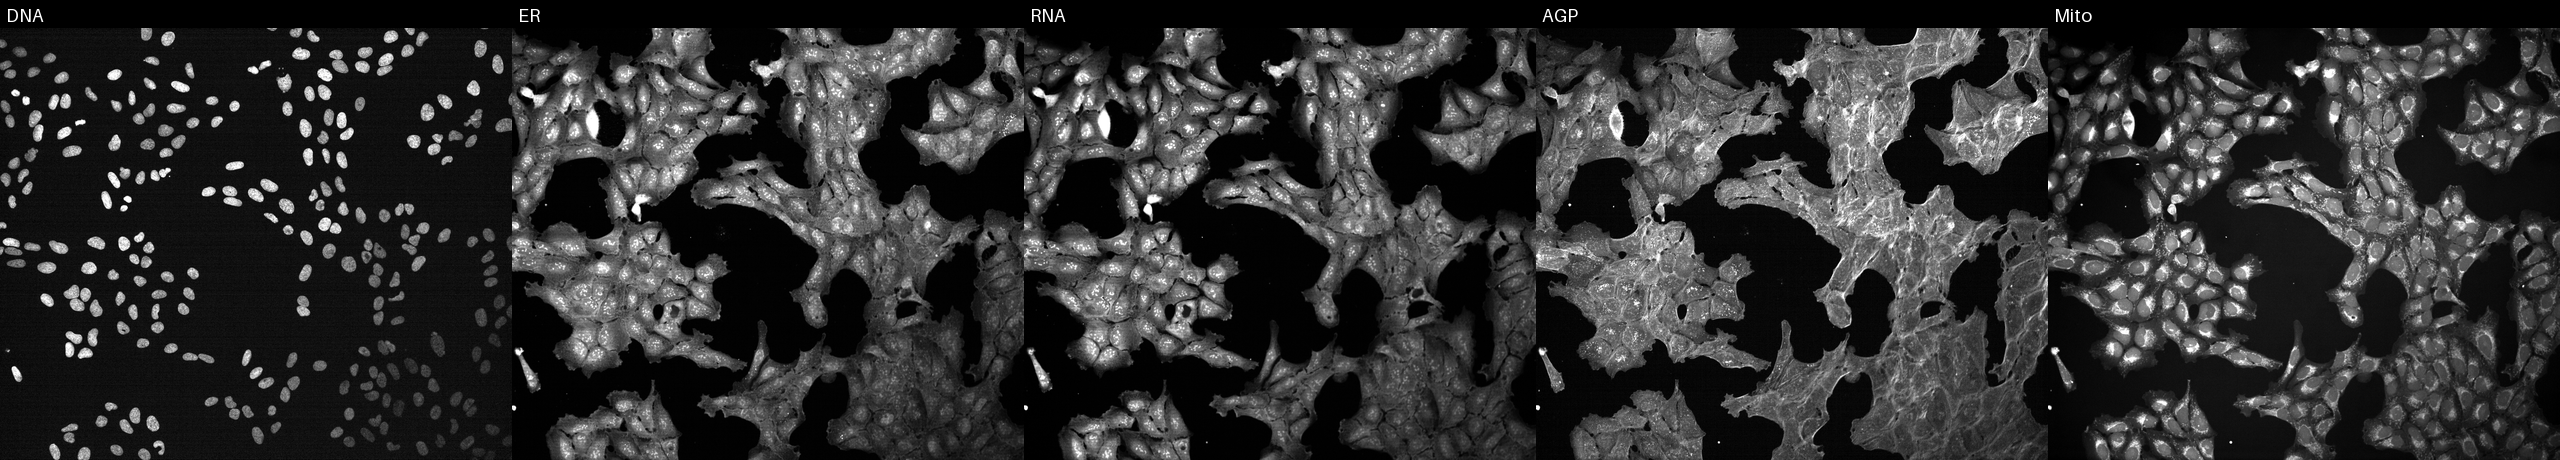
Channels (left→right): DNA (nuclei); ER (endoplasmic reticulum); RNA (nucleoli and cytoplasmic RNA); AGP (actin cytoskeleton, Golgi, and plasma membrane); Mito (mitochondria). U2OS osteosarcoma cells treated with a small-molecule compound [SMILES: OC1CN2CCC(O)C2C(O)C1O] (JUMP id JCP2022_039116). Cell Painting assay, JUMP-CP dataset.